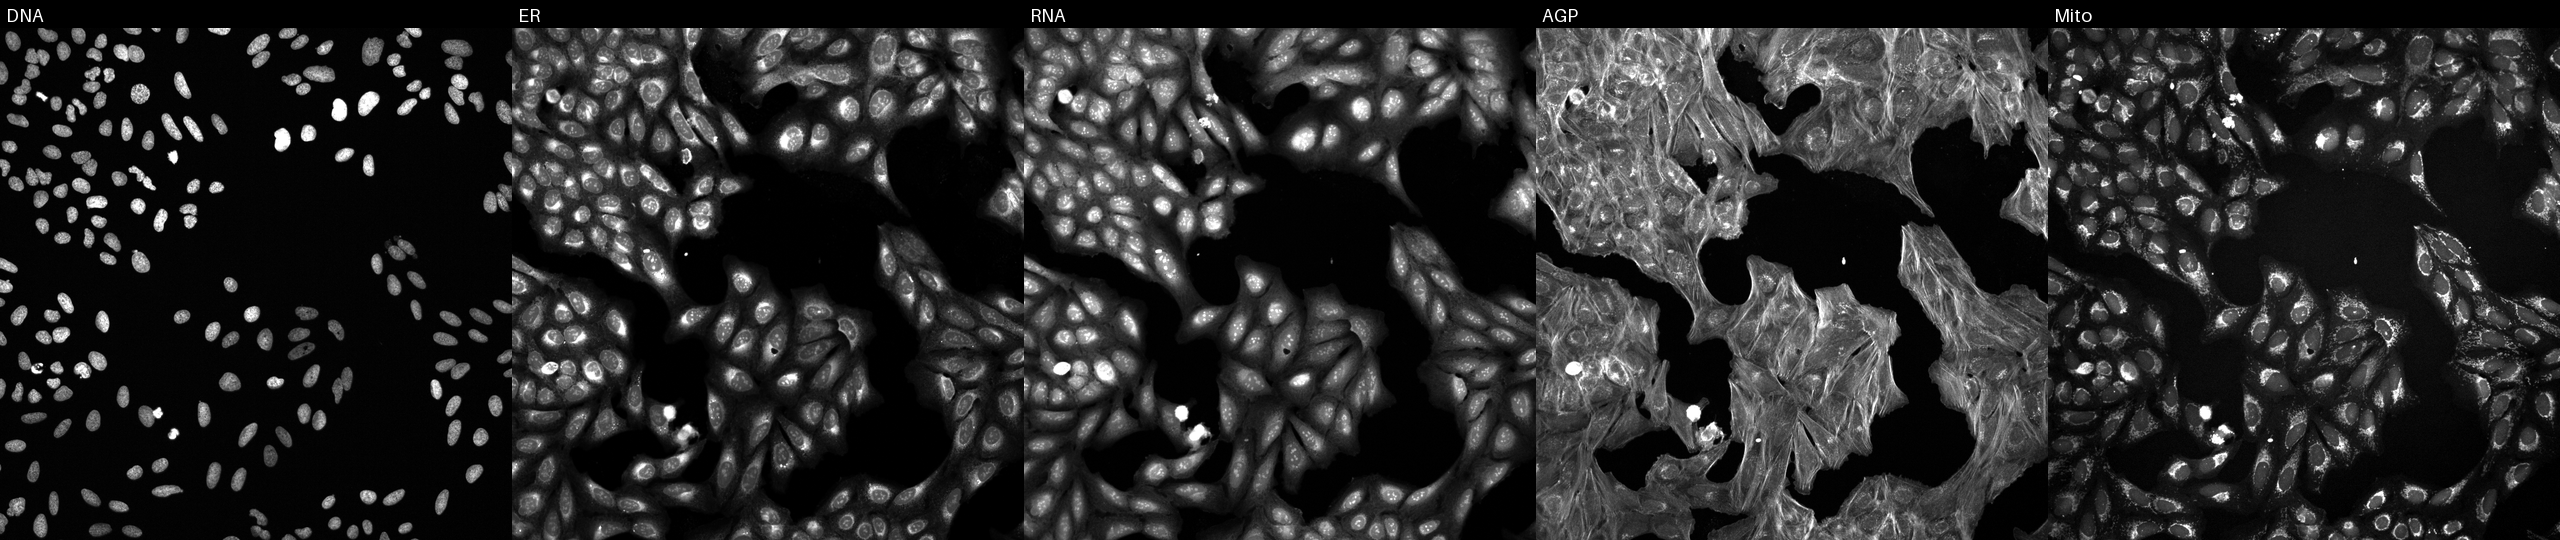
JUMP Cell Painting — COMPOUND plate. U2OS cells perturbed with a small-molecule compound (InChIKey CKVCZLKVWCAEAR-UHFFFAOYSA-N) (JUMP id JCP2022_011772). From left to right: DNA (nuclei); ER (endoplasmic reticulum); RNA (nucleoli and cytoplasmic RNA); AGP (actin cytoskeleton, Golgi, and plasma membrane); Mito (mitochondria).